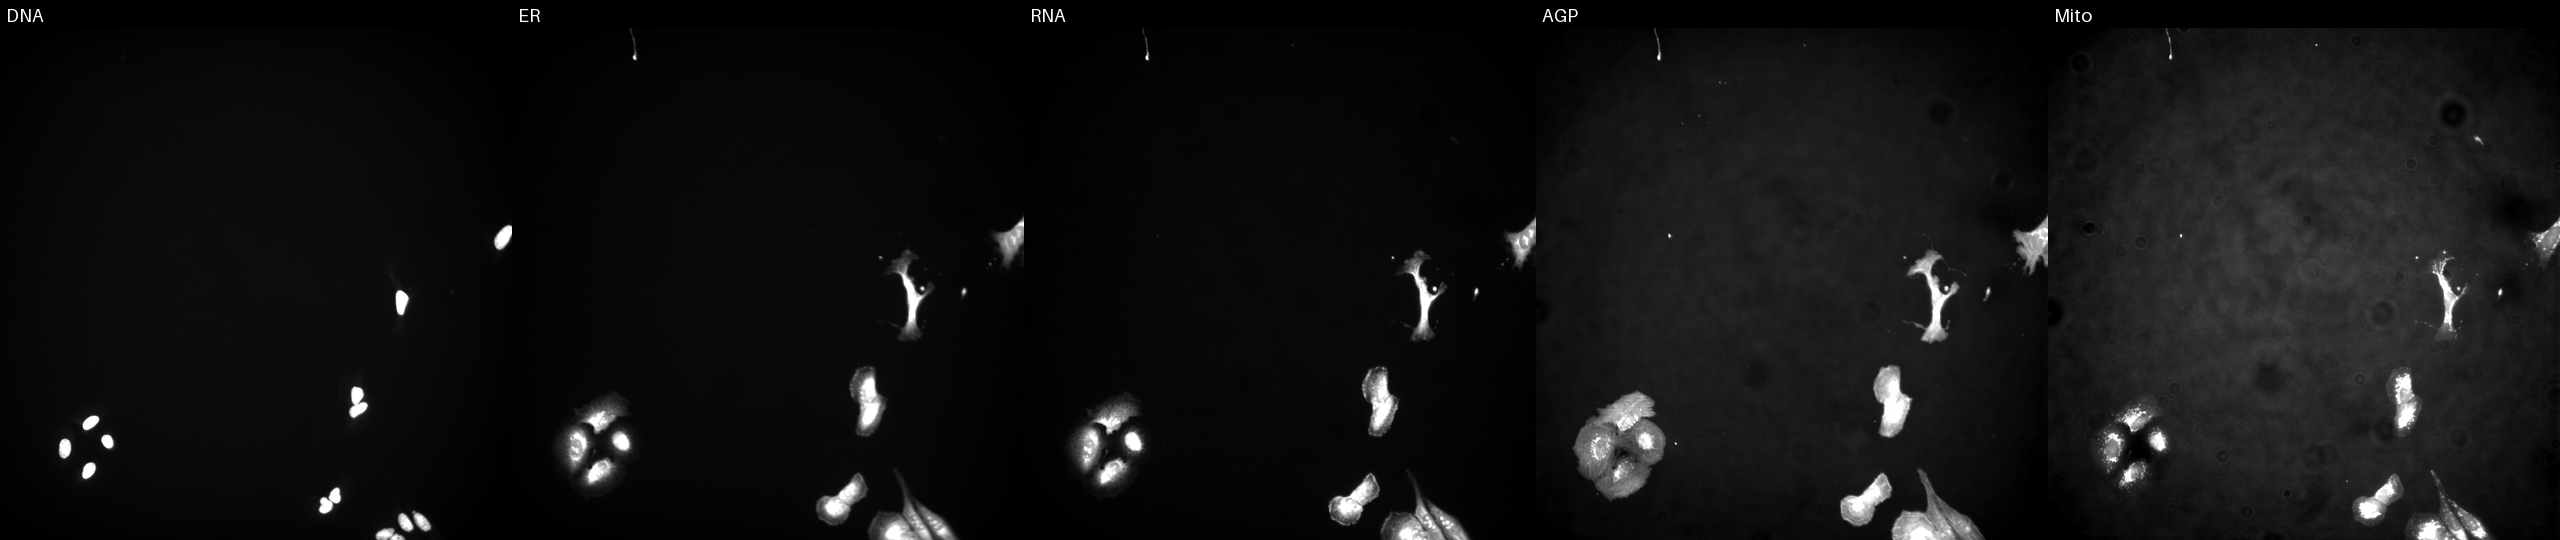
Five-channel Cell Painting image of U2OS cells with OSGEPL1 overexpressed (ORF) (JUMP id JCP2022_913291). Channels (left→right): DNA, ER, RNA, AGP, and Mito. Source 4, plate BR00124784, well M18.